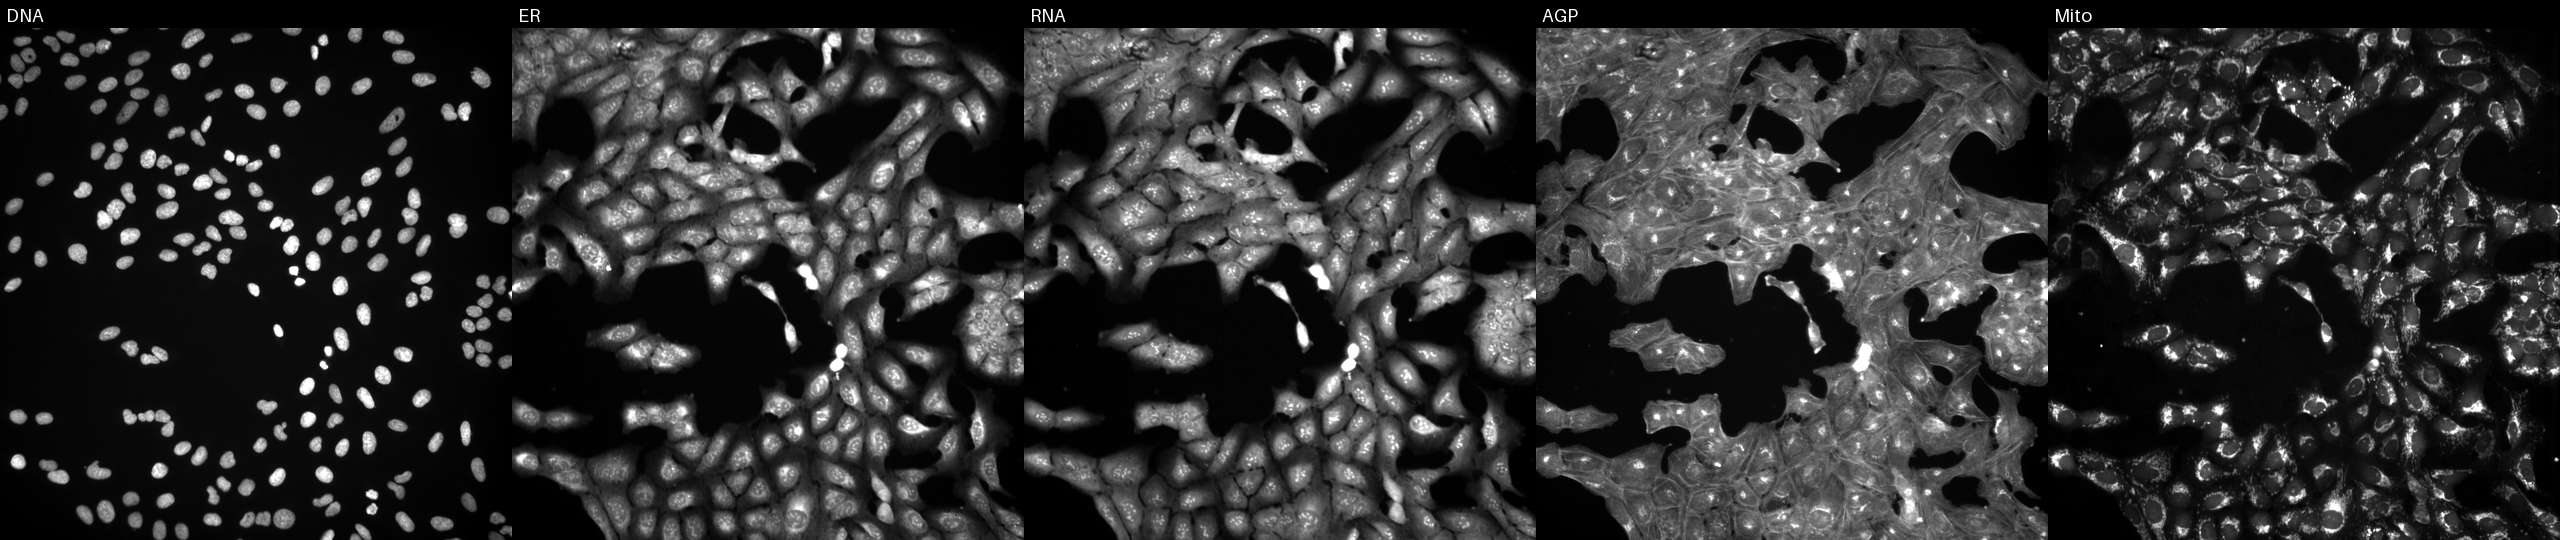
U2OS cells, Cell Painting assay, exposed to a small-molecule compound (InChIKey REZGGXNDEMKIQB-UHFFFAOYSA-N) [SMILES: CCCOc1ccccc1-c1nc(=O)c2[nH]nnc2[nH]1]. Channels (left→right): DNA, ER, RNA, AGP, and Mito. Each panel is percentile-stretched 16-bit fluorescence.